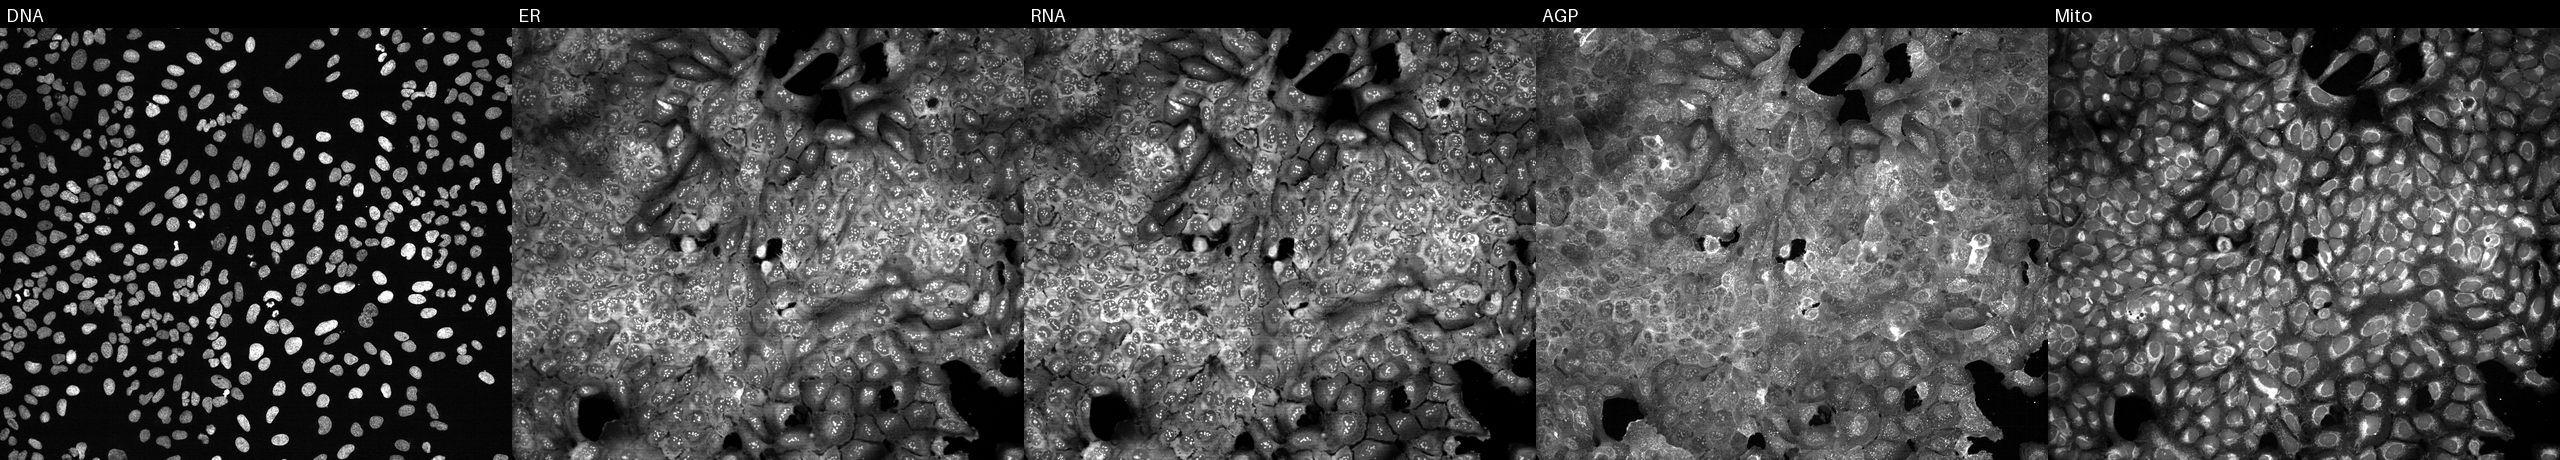
Five-channel Cell Painting image of U2OS cells with RAB21 knocked out by CRISPR. Panels show, left to right, DNA, ER, RNA, AGP, and Mito. Source 13, plate CP-CC9-R5-01, well K12.